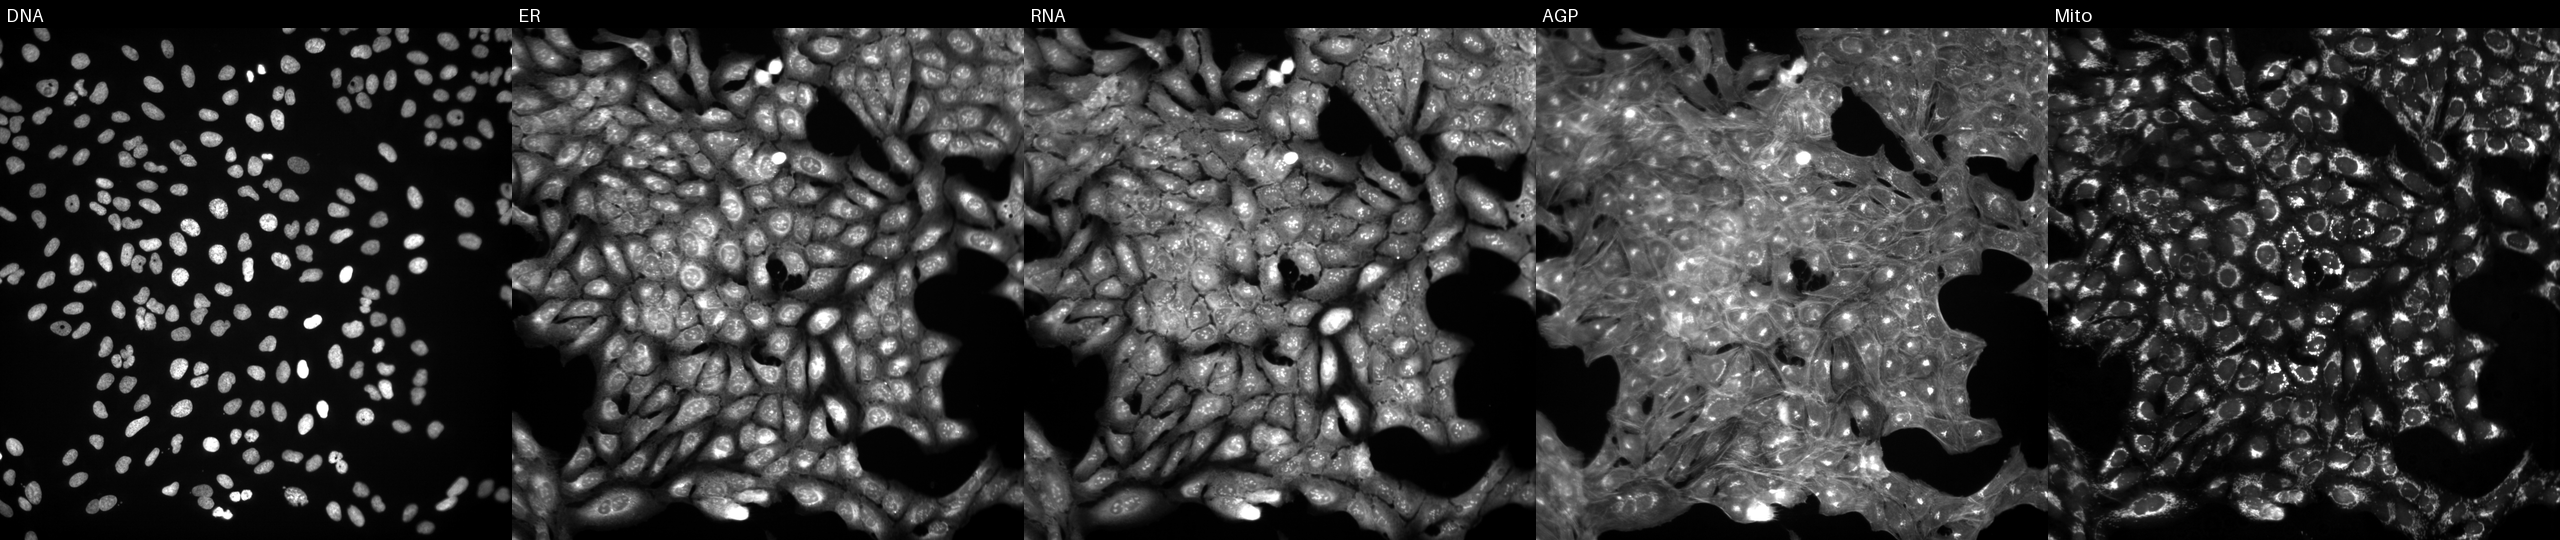
Channels (left→right): DNA, ER, RNA, AGP, and Mito. U2OS osteosarcoma cells treated with a small-molecule compound. Cell Painting assay, JUMP-CP dataset. Source 3, plate JCPQC051, well E24.